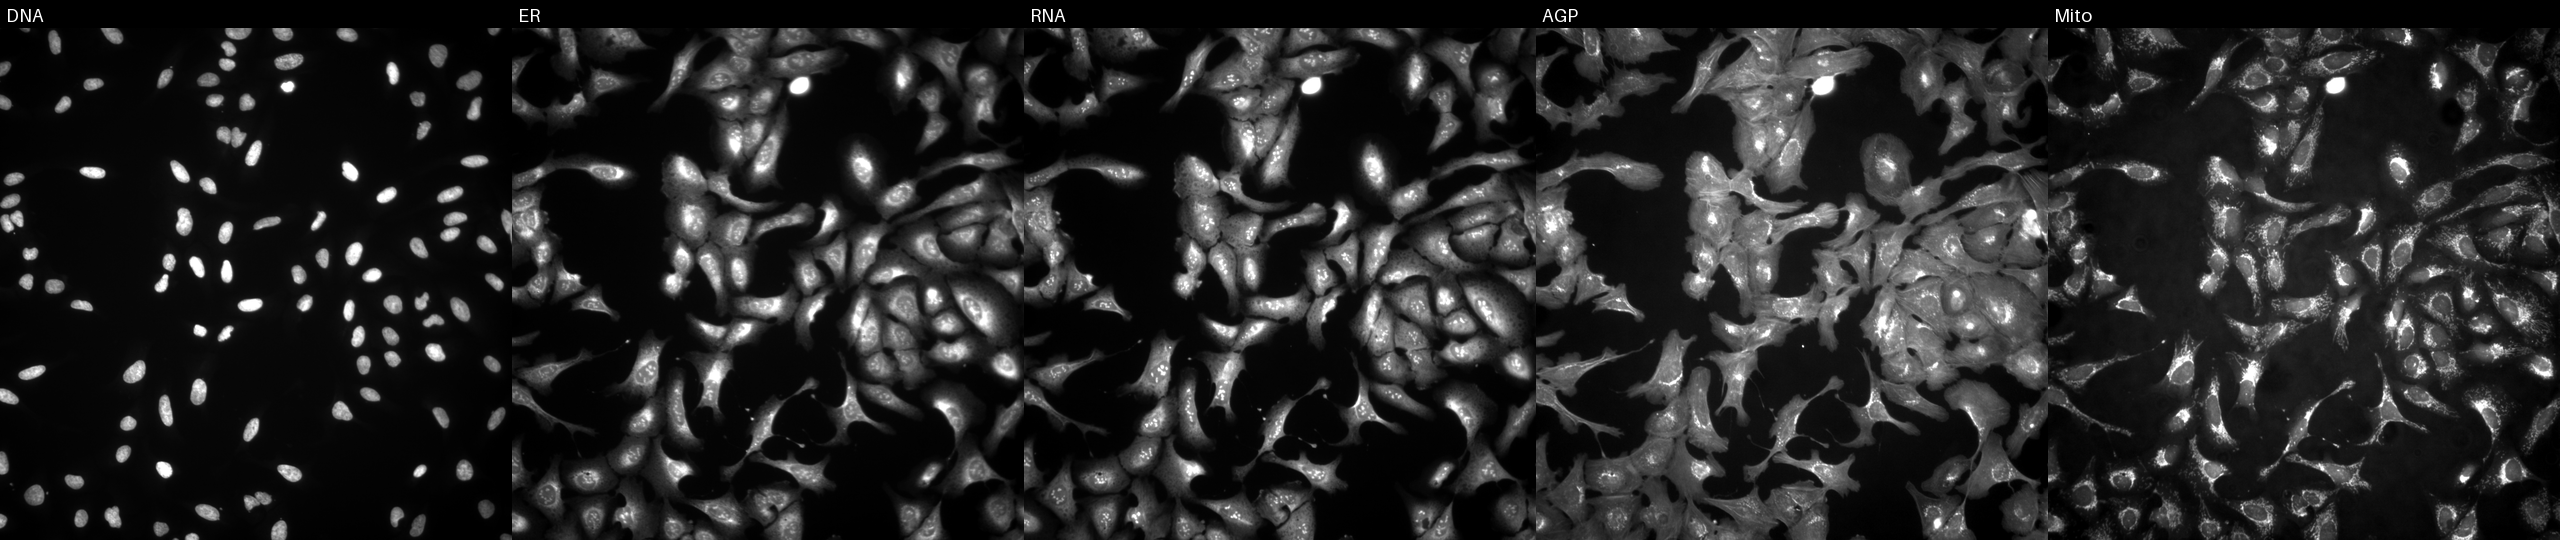
U2OS cells, Cell Painting assay, overexpressing KLRD1 via ORF transduction. Panels show, left to right, DNA, ER, RNA, AGP, and Mito. Each panel is percentile-stretched 16-bit fluorescence.